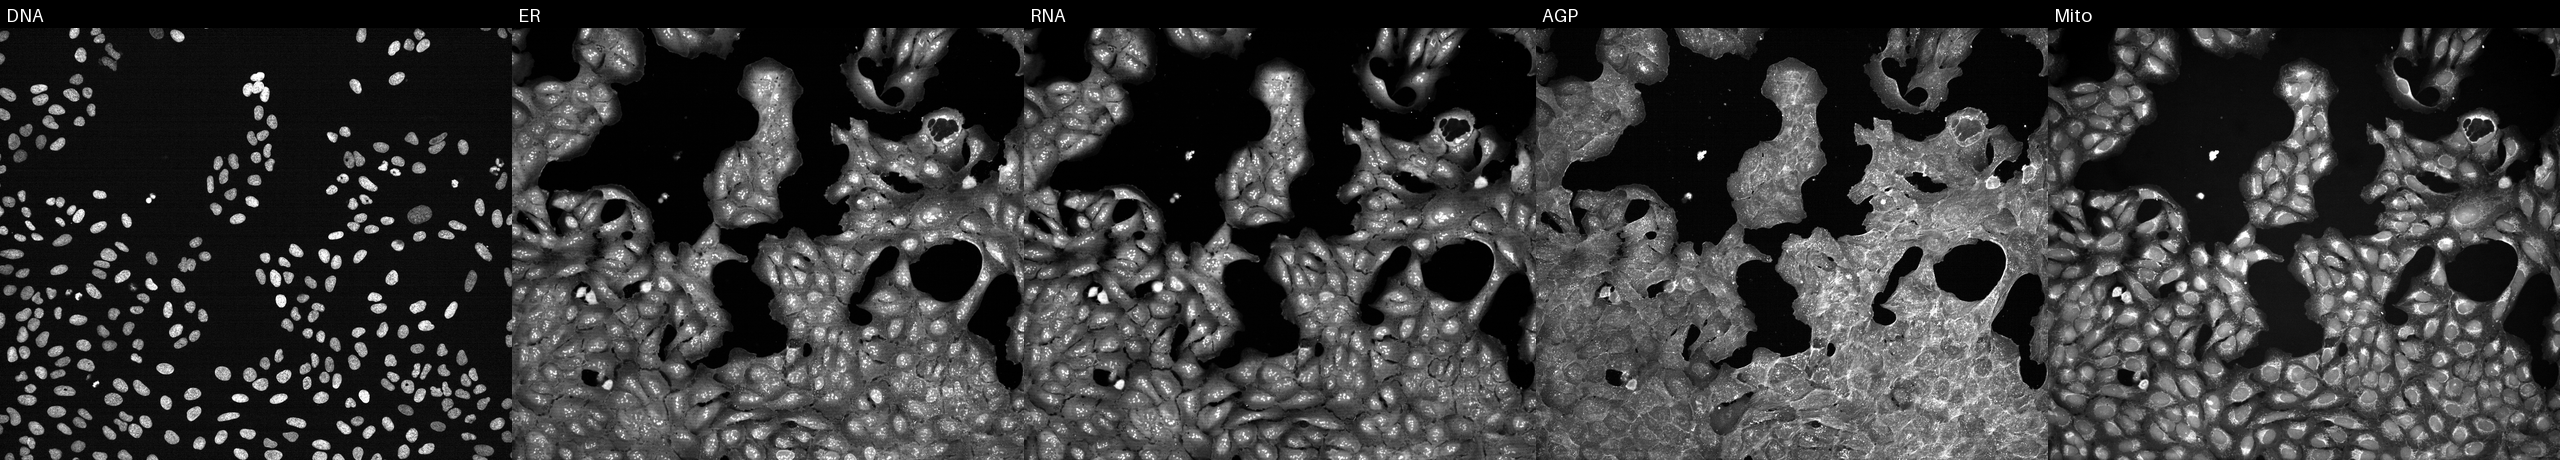
High-content fluorescence microscopy (Cell Painting). Cell line: U2OS. Perturbation: perturbed with a small-molecule compound (InChIKey QUIIIYITNGOFEI-UHFFFAOYSA-N) [SMILES: Cc1ccc(-n2sc(=O)n(Cc3ccc(F)cc3)c2=O)cc1]. Panels show, left to right, DNA, ER, RNA, AGP, and Mito.